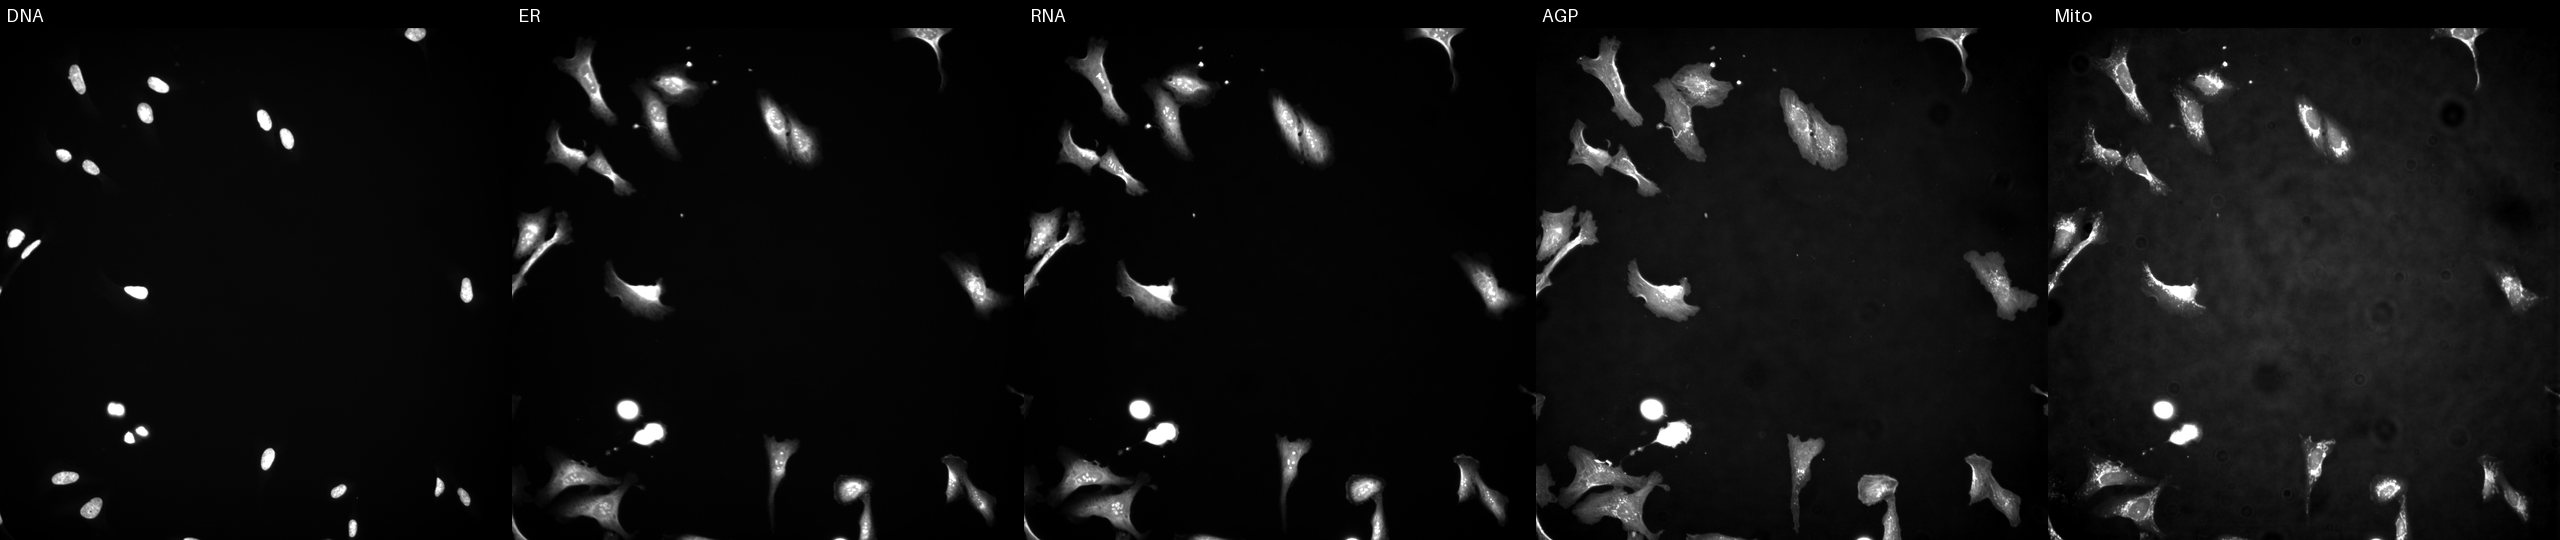
Five-channel Cell Painting image of U2OS cells transduced with an ORF construct for FES (JUMP id JCP2022_913667). Panels show, left to right, DNA, ER, RNA, AGP, and Mito. Source 4, plate BR00123945, well I04.